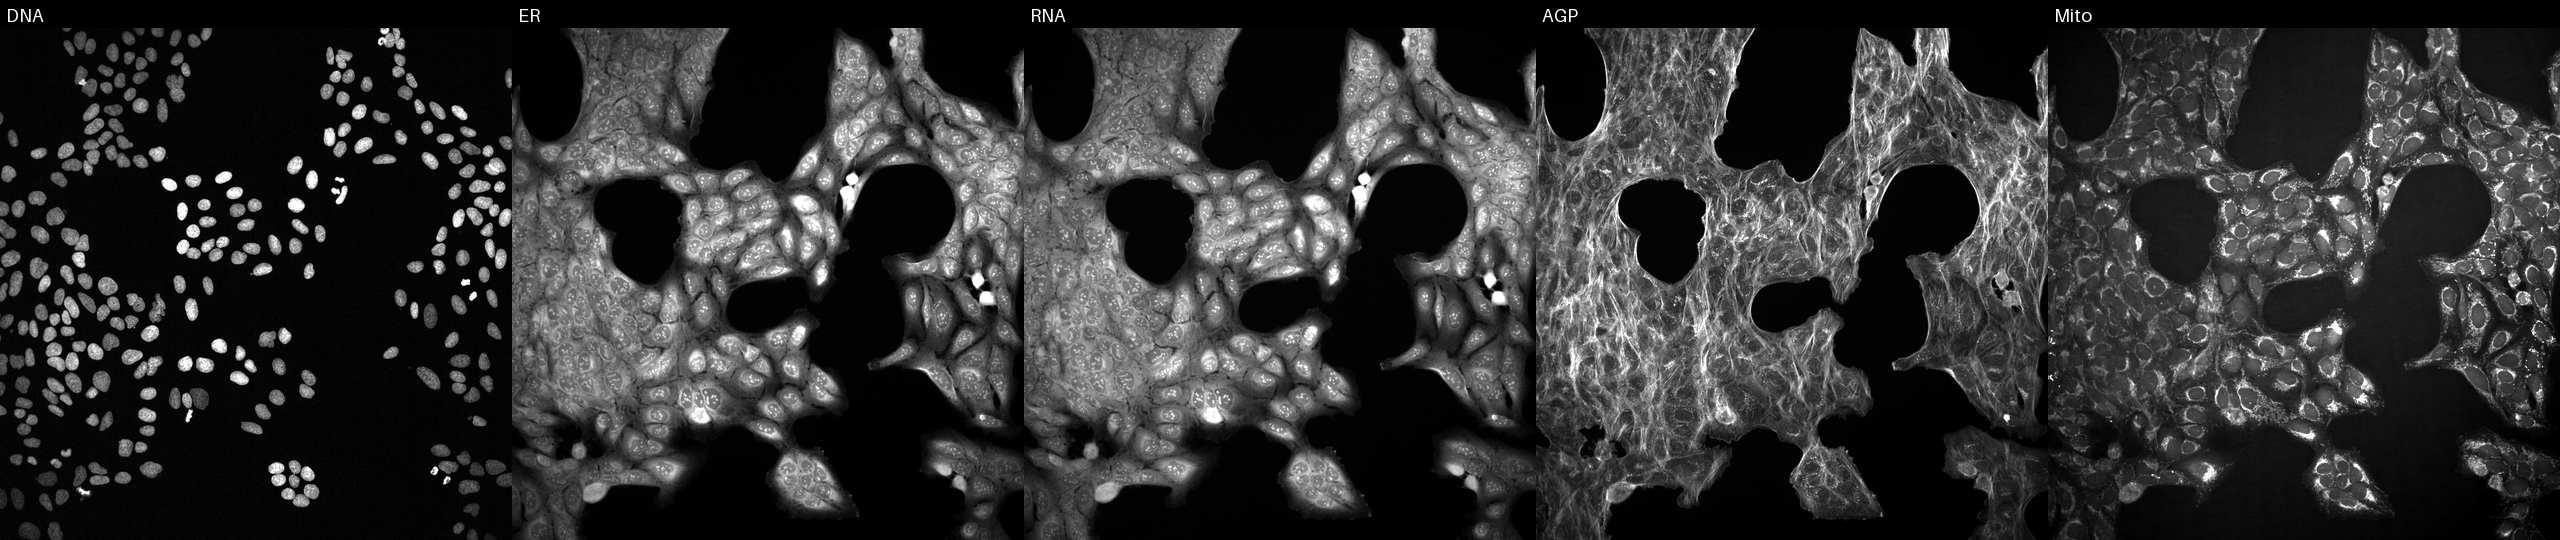
JUMP Cell Painting — COMPOUND plate. U2OS cells exposed to the positive-control compound LY2109761. Panels show, left to right, Hoechst 33342, concanavalin A, SYTO 14, phalloidin and WGA, MitoTracker.